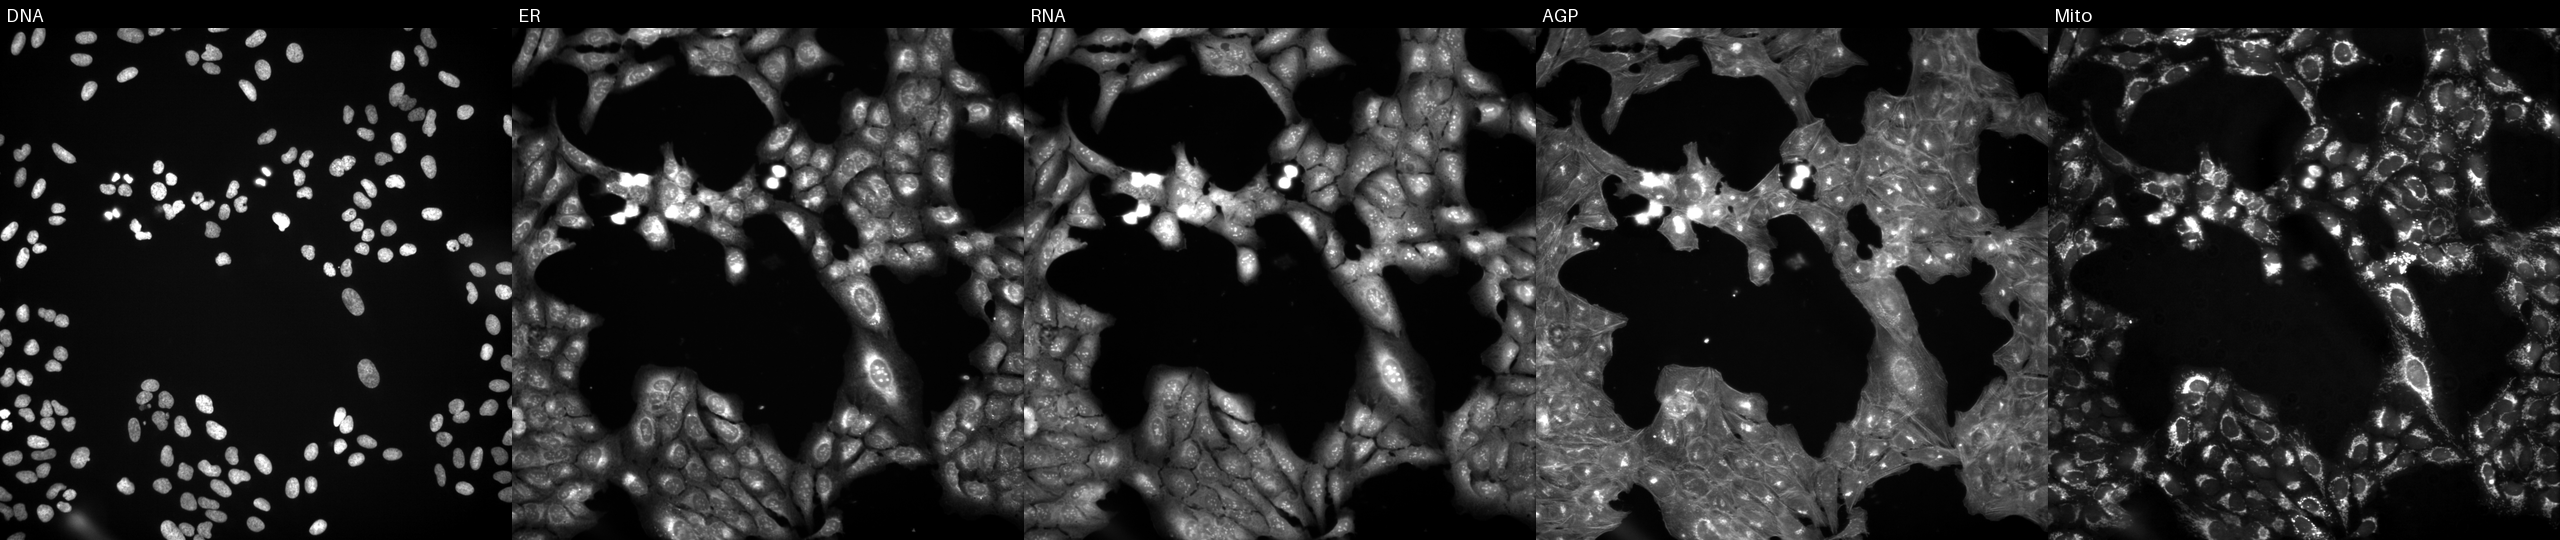
High-content fluorescence microscopy (Cell Painting). Cell line: U2OS. Perturbation: treated with DMSO vehicle only (negative control). From left to right: Hoechst 33342, concanavalin A, SYTO 14, phalloidin and WGA, MitoTracker. Source 3, plate JCPQC053, well D22.